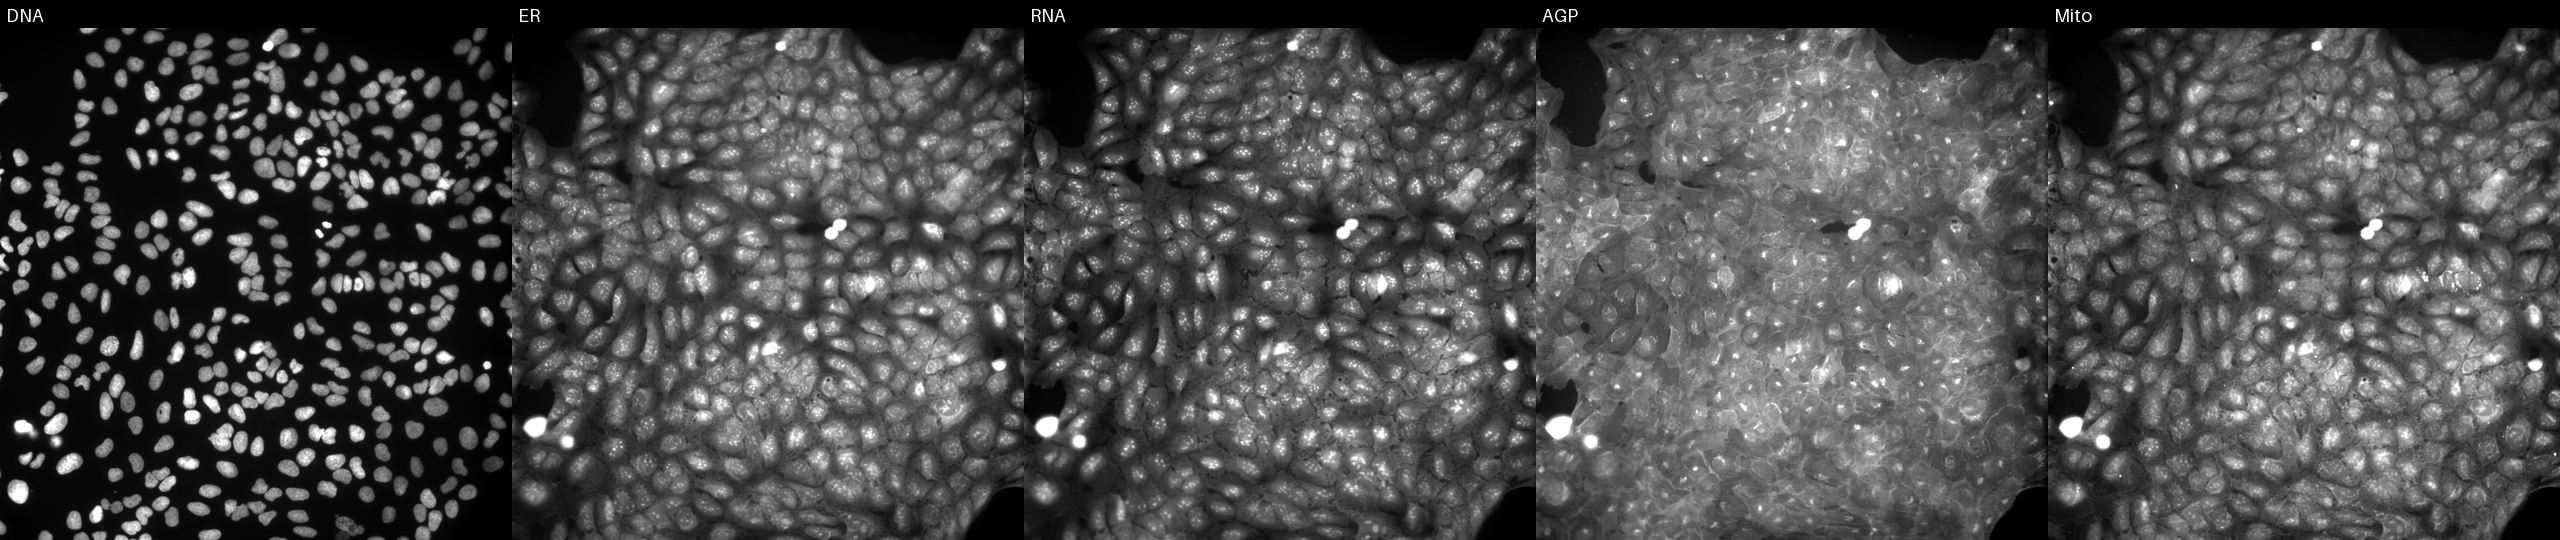
Panels show, left to right, DNA, ER, RNA, AGP, and Mito. U2OS osteosarcoma cells exposed to a small-molecule compound (InChIKey KVAQWFKBVRFFBV-UHFFFAOYSA-N) [SMILES: CCCCOn1c(C)c(C(=O)OCC)c2c3nonc3ccc21]. Cell Painting assay, JUMP-CP dataset.